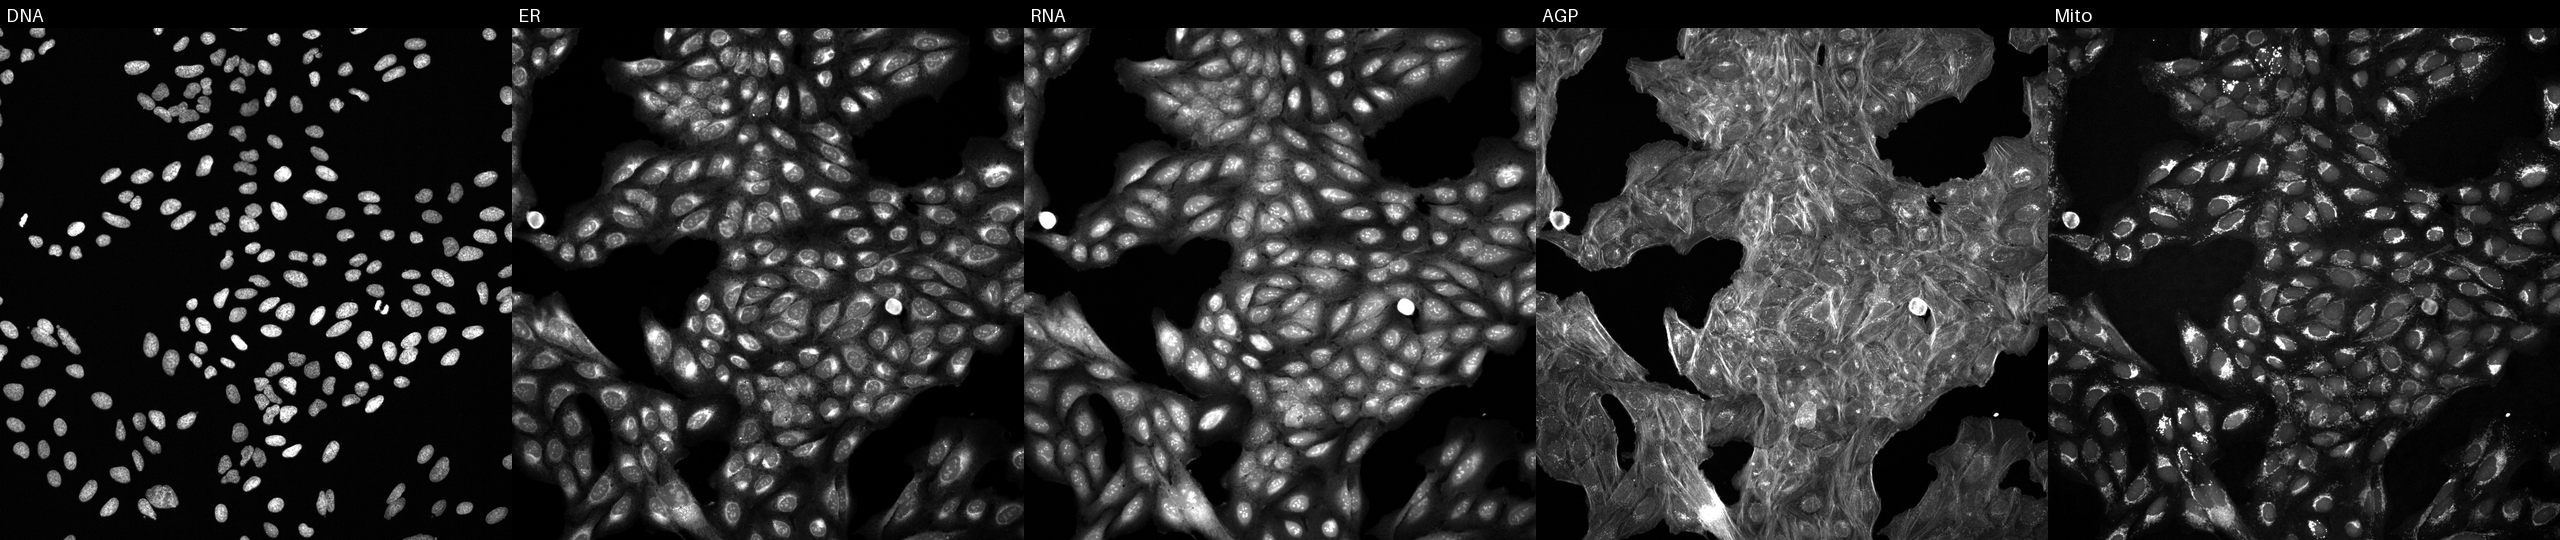
U2OS cells, Cell Painting assay, treated with a small-molecule compound (JUMP id JCP2022_111097). Panels show, left to right, DNA (nuclei); ER (endoplasmic reticulum); RNA (nucleoli and cytoplasmic RNA); AGP (actin cytoskeleton, Golgi, and plasma membrane); Mito (mitochondria). Each panel is percentile-stretched 16-bit fluorescence.